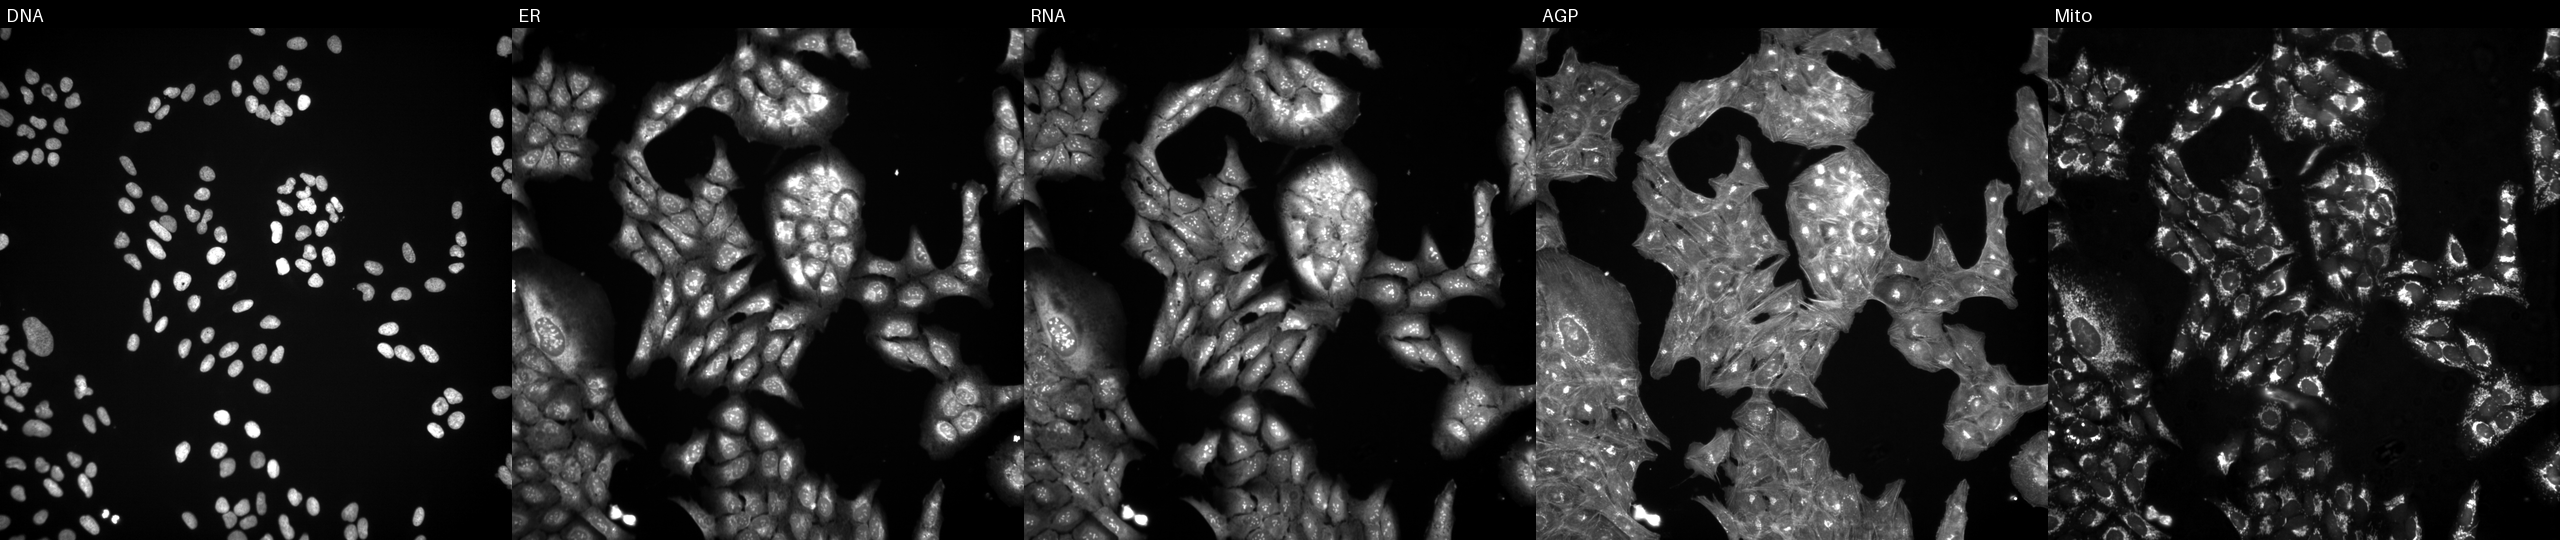
Panels show, left to right, DNA, ER, RNA, AGP, and Mito. U2OS osteosarcoma cells treated with a small-molecule compound. Cell Painting assay, JUMP-CP dataset.